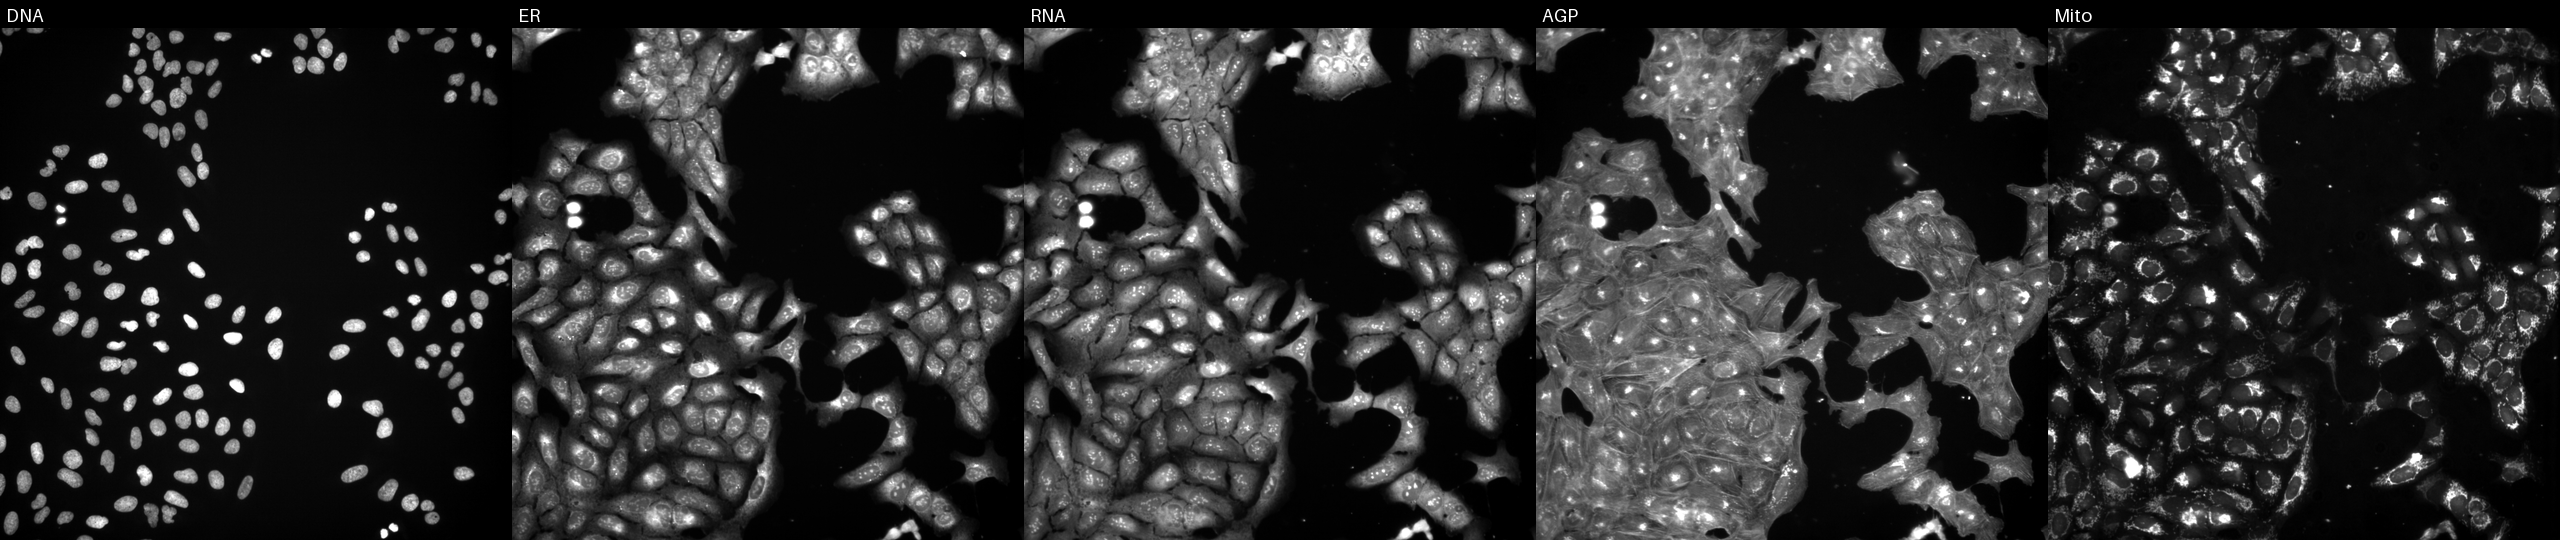
Five-channel Cell Painting image of U2OS cells treated with a small-molecule compound (InChIKey ZFFIJMCFXFHARQ-UHFFFAOYSA-N) (JUMP id JCP2022_112918). The five panels, left to right, show DNA (nuclei); ER (endoplasmic reticulum); RNA (nucleoli and cytoplasmic RNA); AGP (actin cytoskeleton, Golgi, and plasma membrane); Mito (mitochondria). Source 3, plate BR5867b3, well D06.